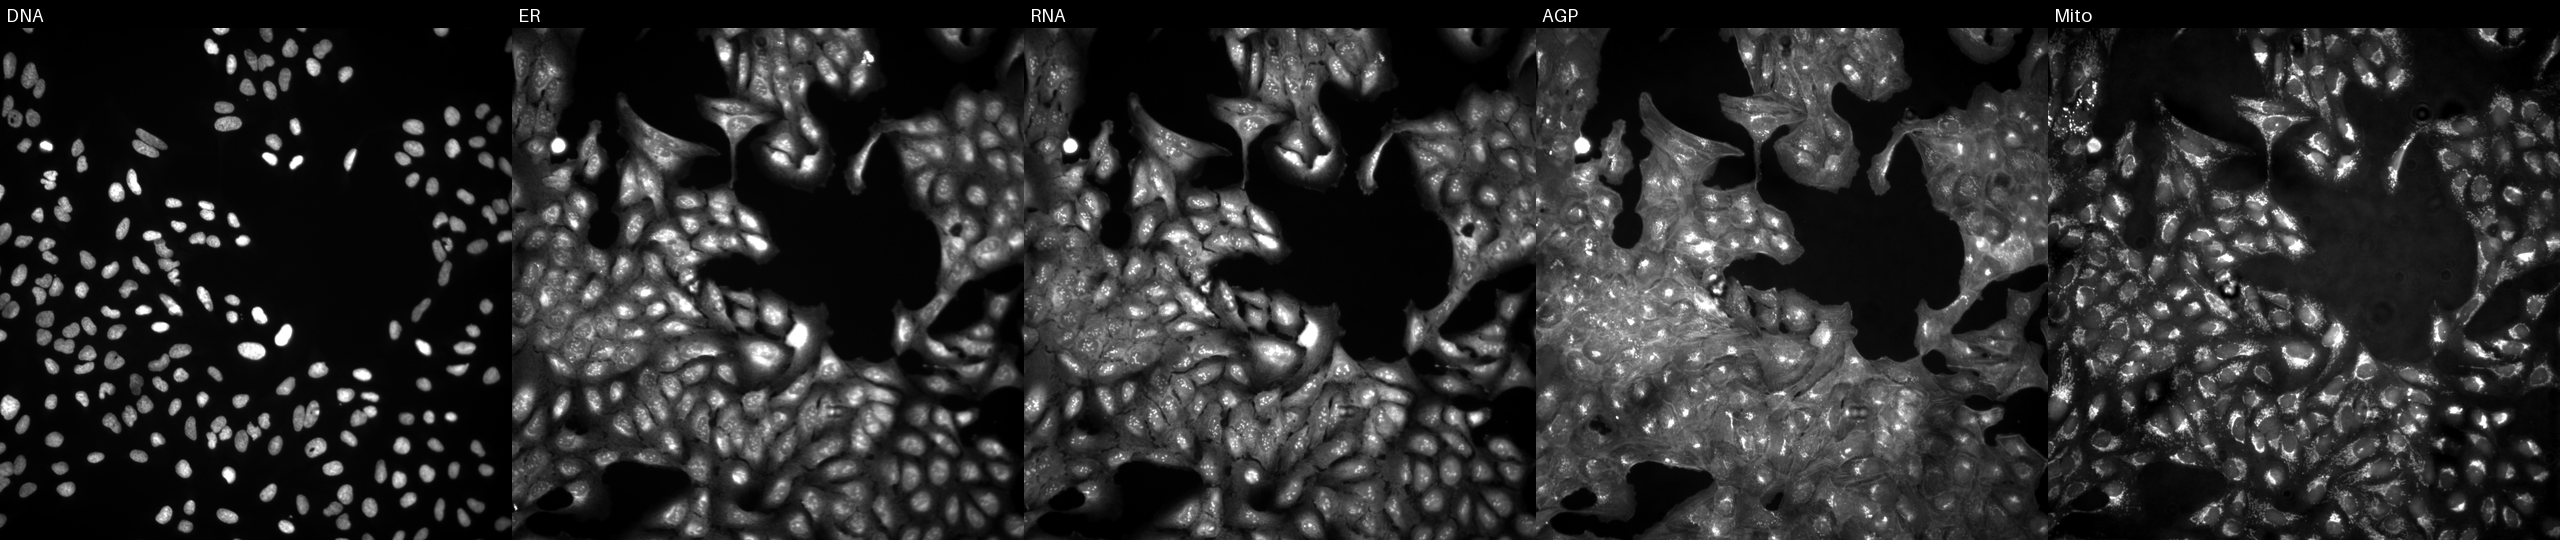
This image strip shows the five Cell Painting channels for a single field of U2OS cells untreated (empty-well control) (JUMP id JCP2022_999999). Channels (left→right): Hoechst 33342, concanavalin A, SYTO 14, phalloidin and WGA, MitoTracker. Source 4, plate BR00123946, well K23.